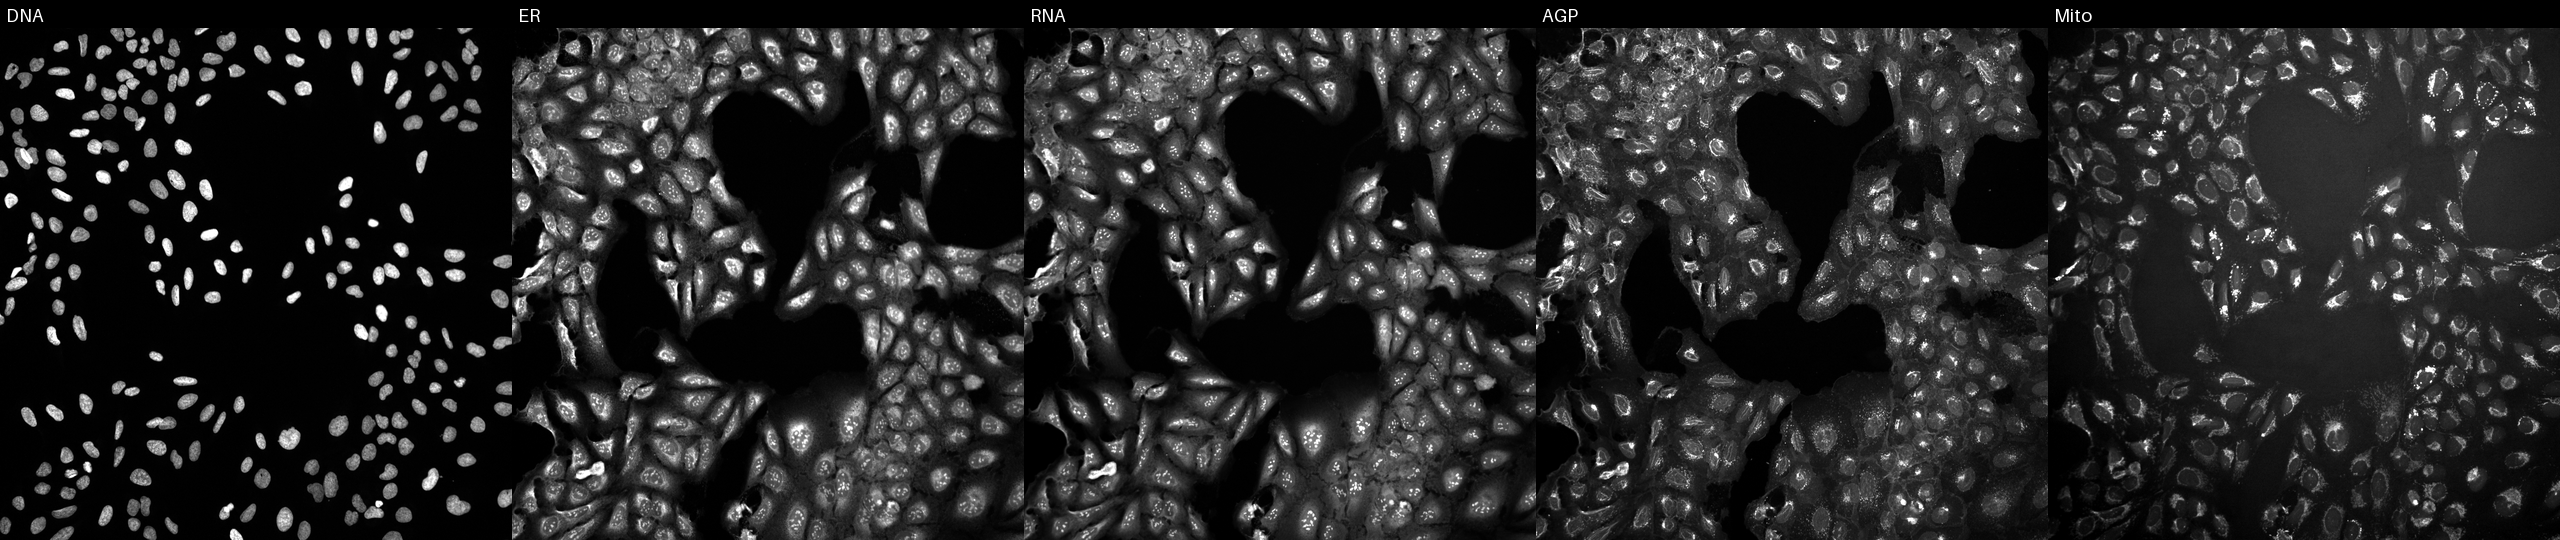
High-content fluorescence microscopy (Cell Painting). Cell line: U2OS. Perturbation: exposed to a small-molecule compound [SMILES: NCC(CC(=O)O)c1ccc(Cl)cc1] (JUMP id JCP2022_046239). Panels show, left to right, Hoechst 33342, concanavalin A, SYTO 14, phalloidin and WGA, MitoTracker.